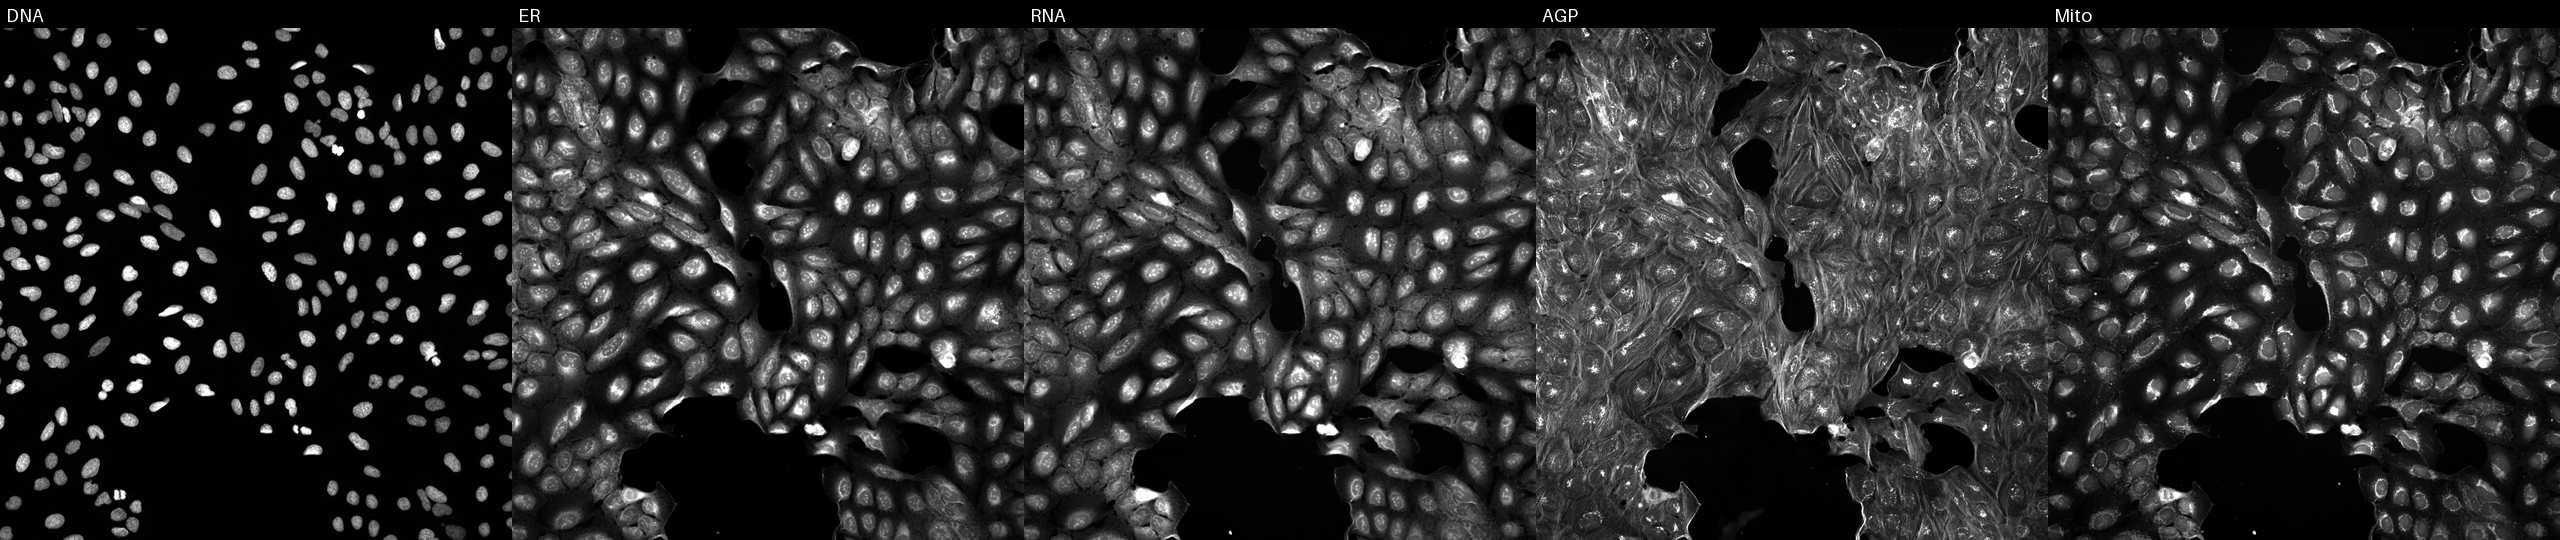
This image strip shows the five Cell Painting channels for a single field of U2OS cells treated with DMSO vehicle only (negative control) (JUMP id JCP2022_033924). Channels (left→right): DNA, ER, RNA, AGP, and Mito. Source 5, plate ACPJUM032, well J04.